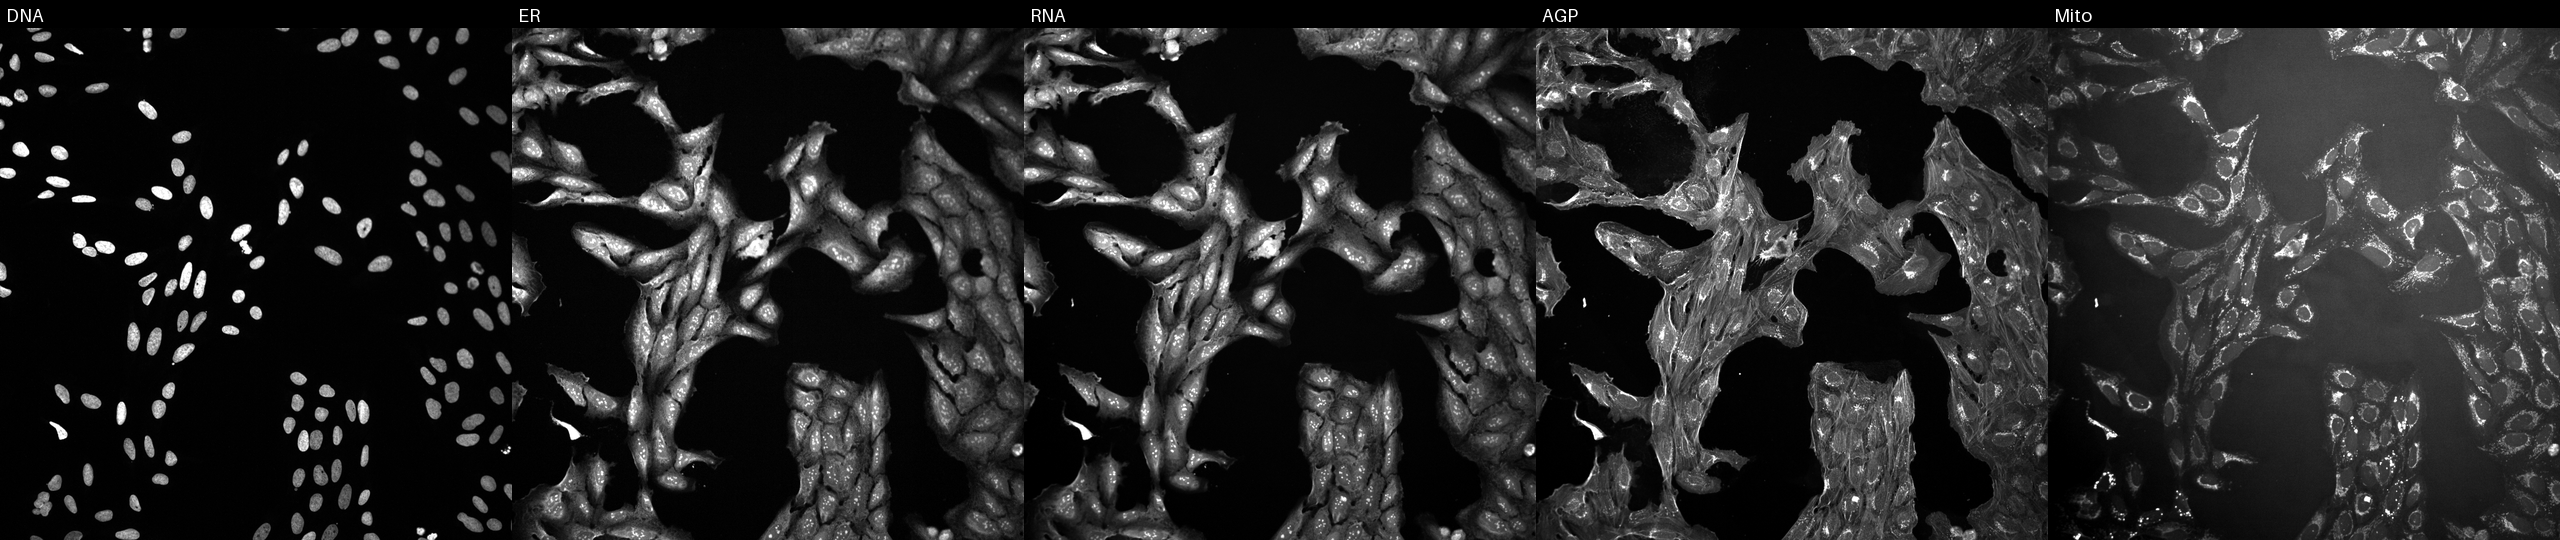
High-content fluorescence microscopy (Cell Painting). Cell line: U2OS. Perturbation: exposed to the positive-control compound dexamethasone (JUMP id JCP2022_025848). The five panels, left to right, show Hoechst 33342, concanavalin A, SYTO 14, phalloidin and WGA, MitoTracker.